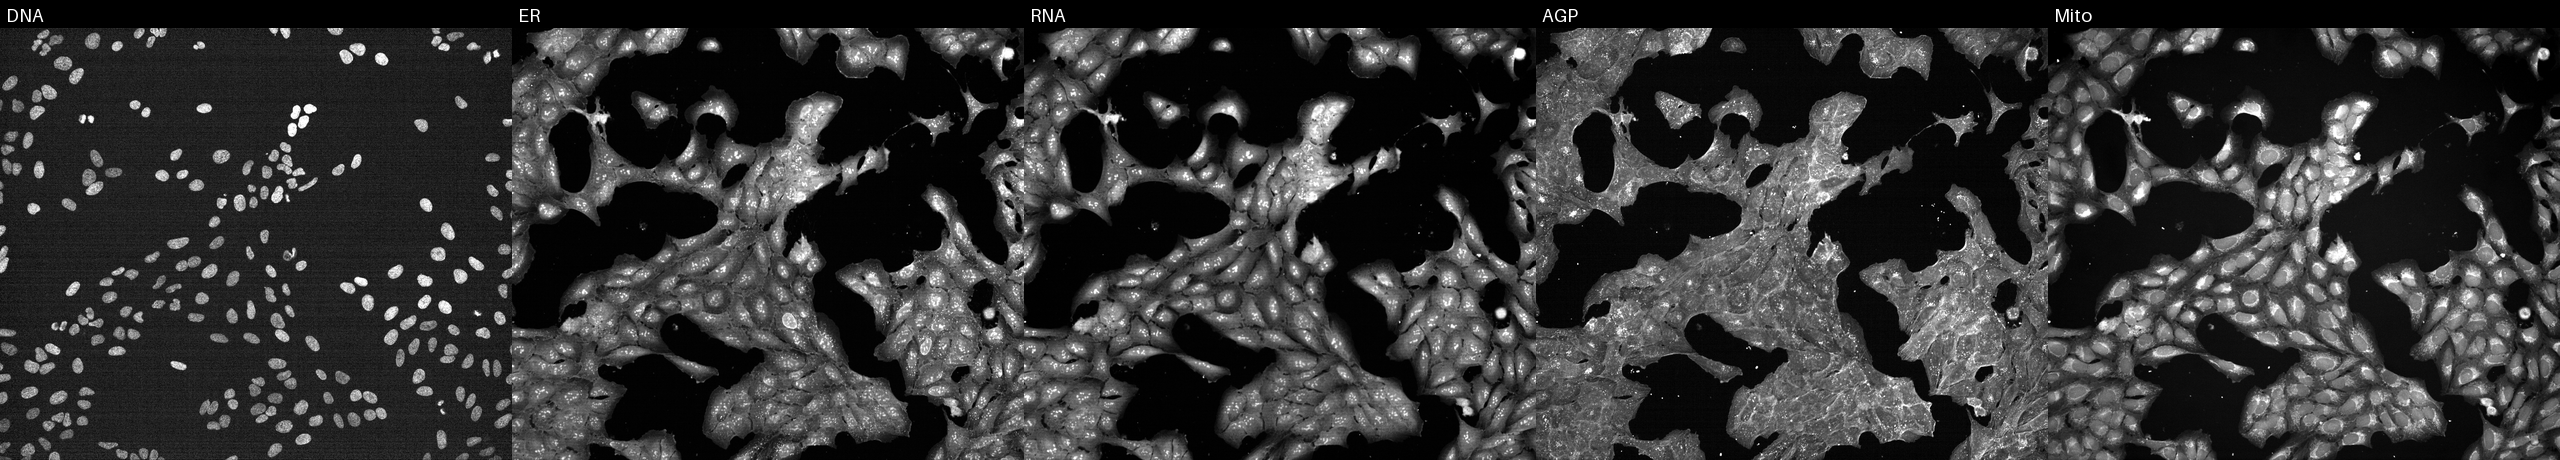
This image strip shows the five Cell Painting channels for a single field of U2OS cells treated with a small-molecule compound (InChIKey RAHBGWKEPAQNFF-UHFFFAOYSA-N) (JUMP id JCP2022_077046). Channels (left→right): DNA (nuclei); ER (endoplasmic reticulum); RNA (nucleoli and cytoplasmic RNA); AGP (actin cytoskeleton, Golgi, and plasma membrane); Mito (mitochondria). Source 7, plate CP1-SC1-25, well O08.